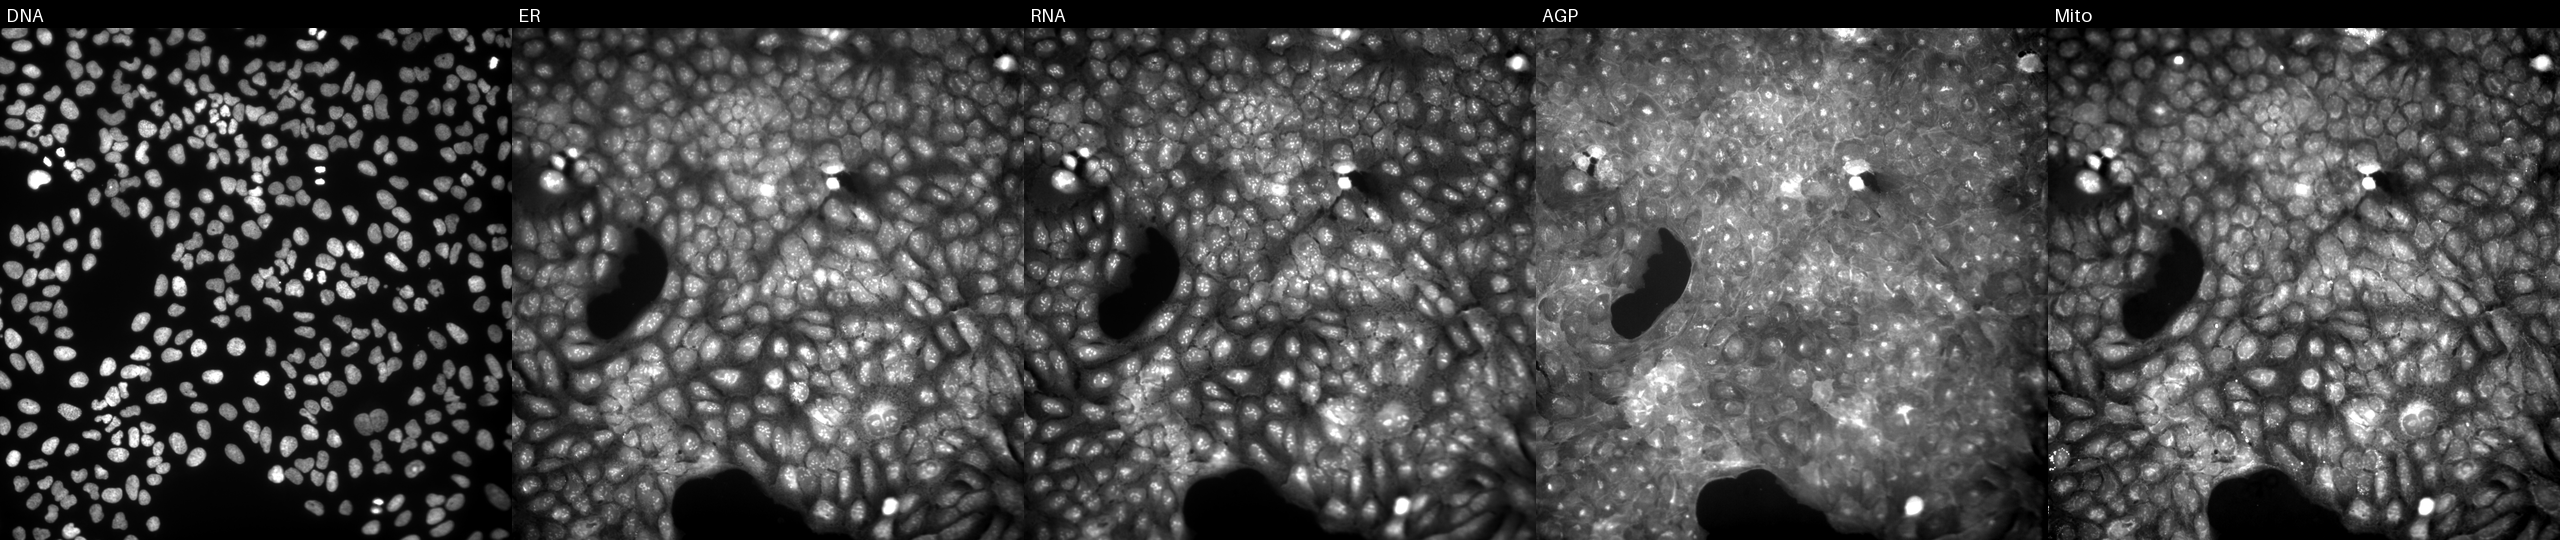
Panels show, left to right, DNA, ER, RNA, AGP, and Mito. U2OS osteosarcoma cells perturbed with a small-molecule compound (InChIKey FCNZBHJWGLPLCP-UHFFFAOYSA-N) (JUMP id JCP2022_019769). Cell Painting assay, JUMP-CP dataset. Source 9, plate GR00003382, well W39.